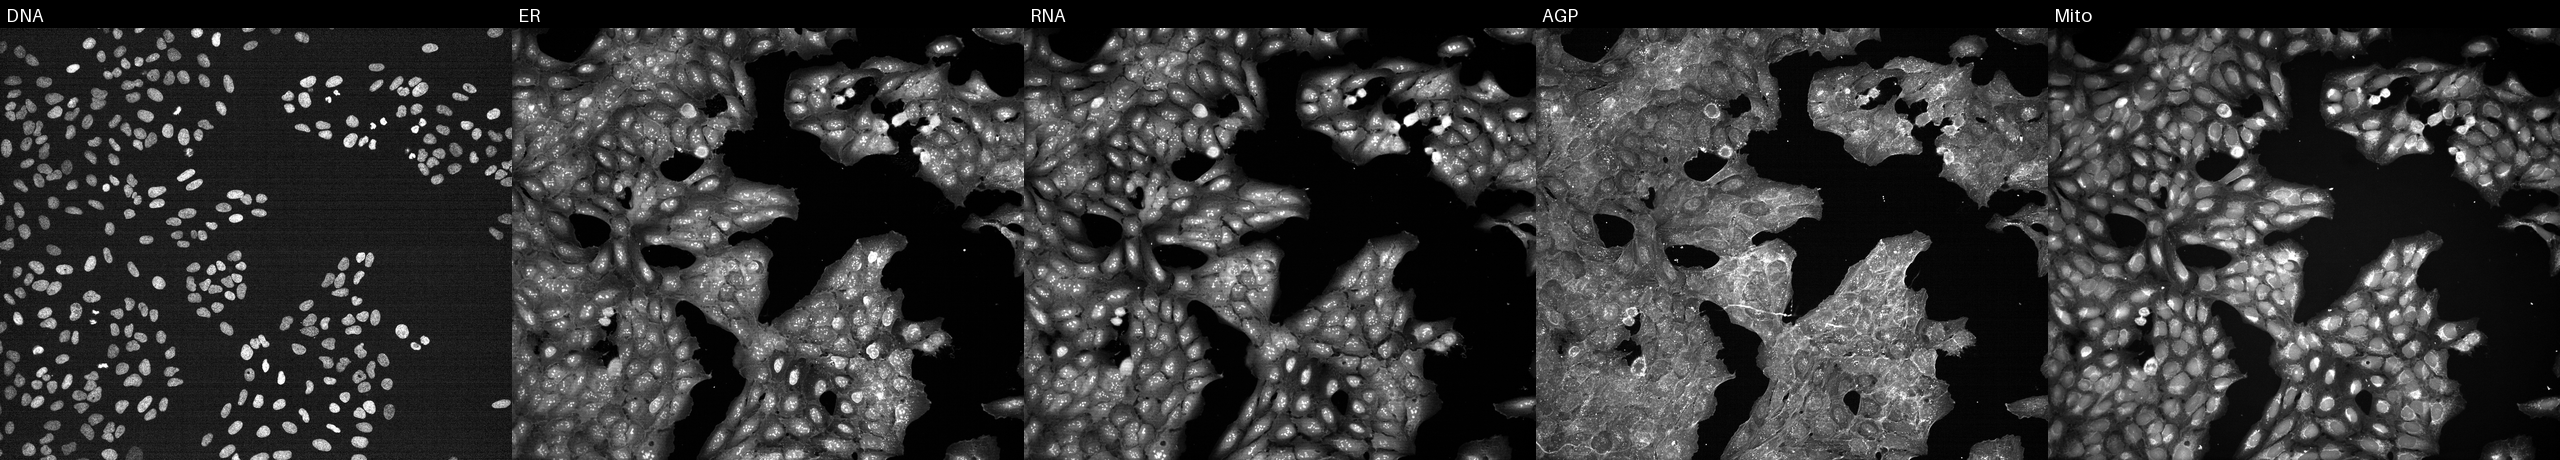
JUMP Cell Painting — TARGET2 plate. U2OS cells exposed to a small-molecule compound (InChIKey HFYPTENHTPNXGP-UHFFFAOYSA-N) (JUMP id JCP2022_029951). The five panels, left to right, show DNA (nuclei); ER (endoplasmic reticulum); RNA (nucleoli and cytoplasmic RNA); AGP (actin cytoskeleton, Golgi, and plasma membrane); Mito (mitochondria).